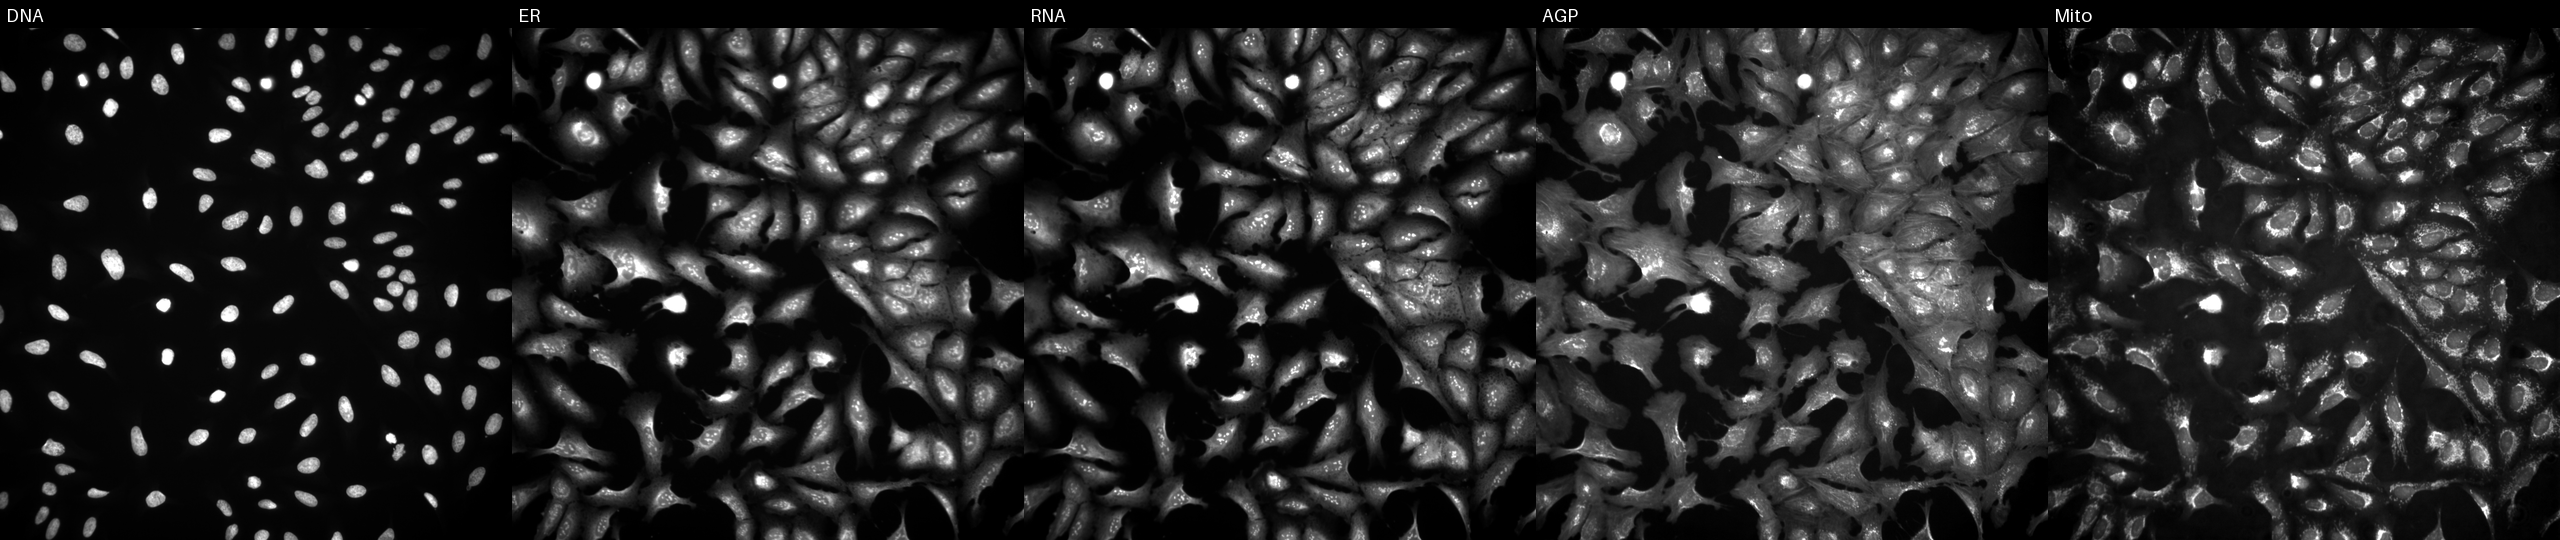
Channels (left→right): DNA (nuclei); ER (endoplasmic reticulum); RNA (nucleoli and cytoplasmic RNA); AGP (actin cytoskeleton, Golgi, and plasma membrane); Mito (mitochondria). U2OS osteosarcoma cells overexpressing CSAG1 via ORF transduction. Cell Painting assay, JUMP-CP dataset.